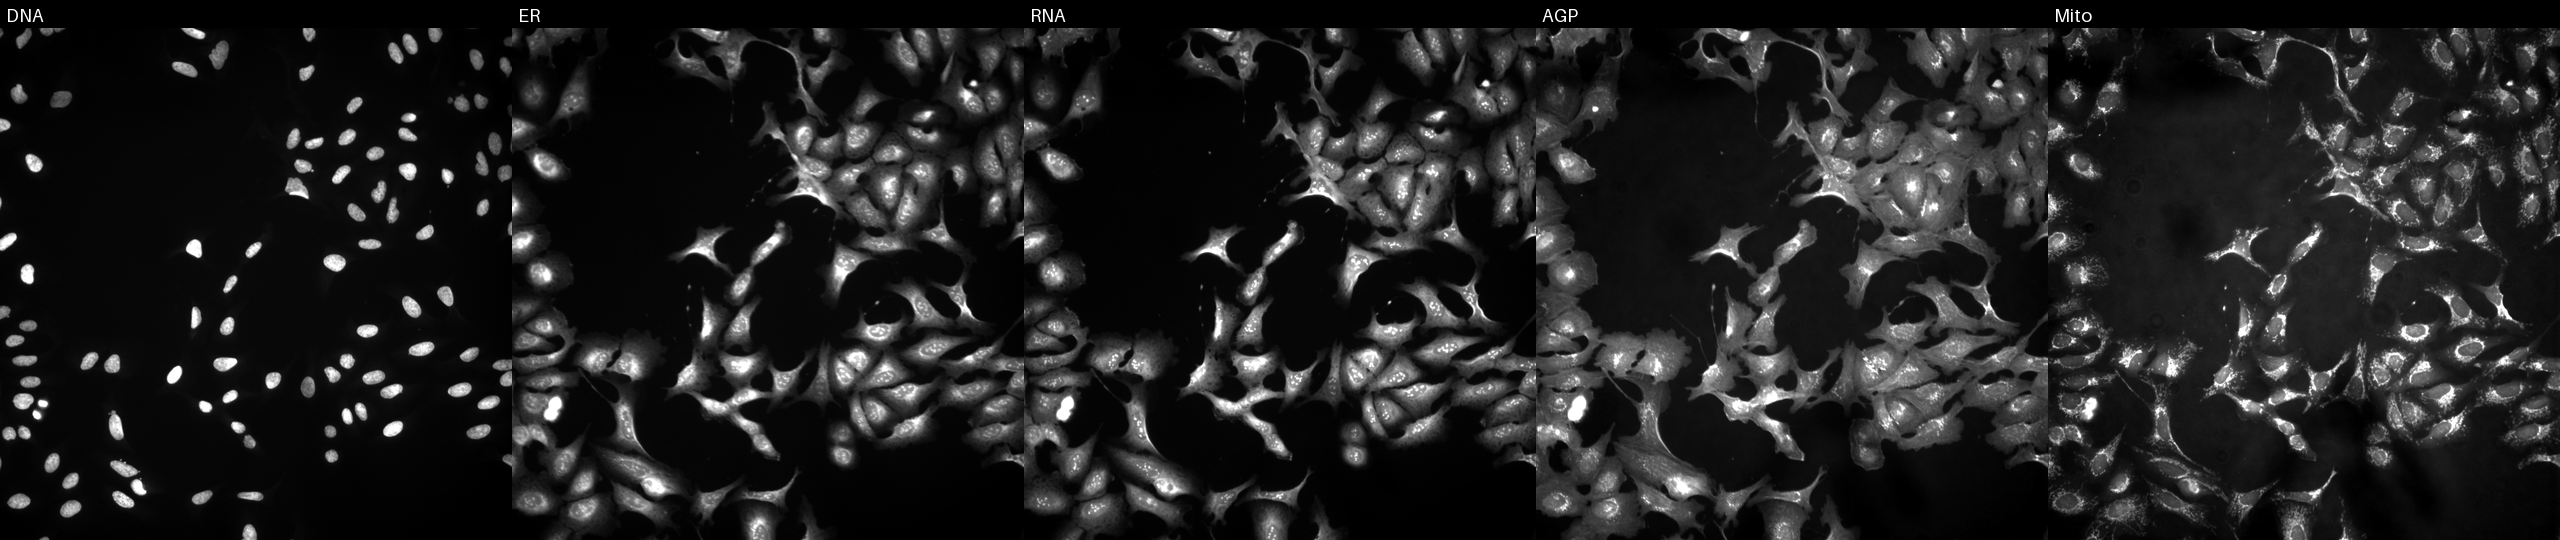
JUMP Cell Painting — ORF plate. U2OS cells transduced with an ORF construct for GCA. Channels (left→right): DNA (nuclei); ER (endoplasmic reticulum); RNA (nucleoli and cytoplasmic RNA); AGP (actin cytoskeleton, Golgi, and plasma membrane); Mito (mitochondria).